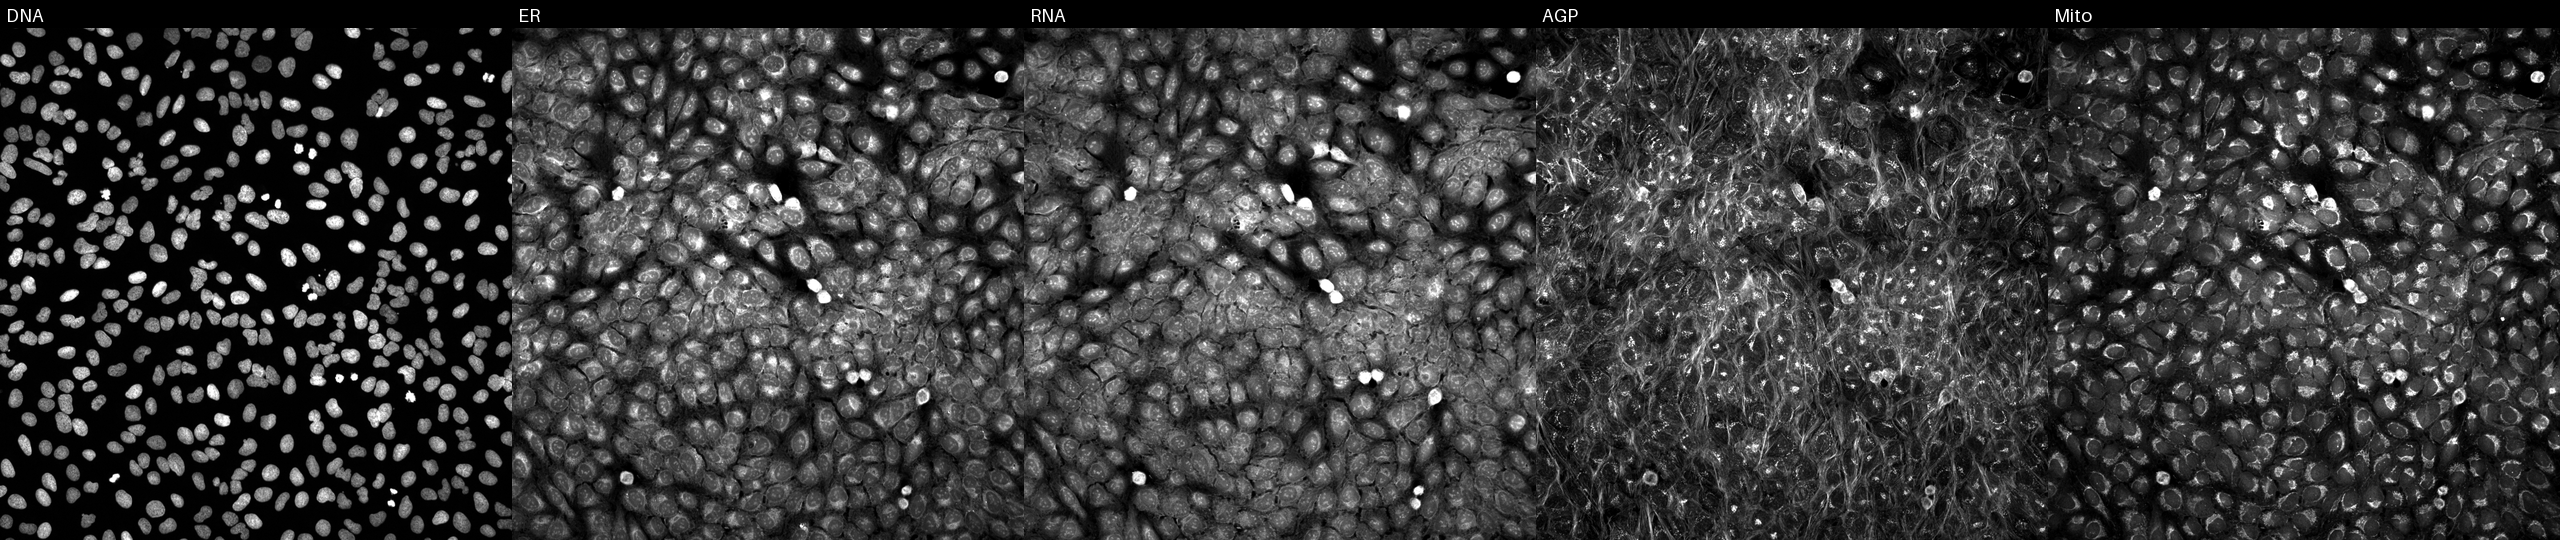
High-content fluorescence microscopy (Cell Painting). Cell line: U2OS. Perturbation: exposed to a small-molecule compound (InChIKey RRGUKTPIGVIEKM-UHFFFAOYSA-N). The five panels, left to right, show DNA, ER, RNA, AGP, and Mito.